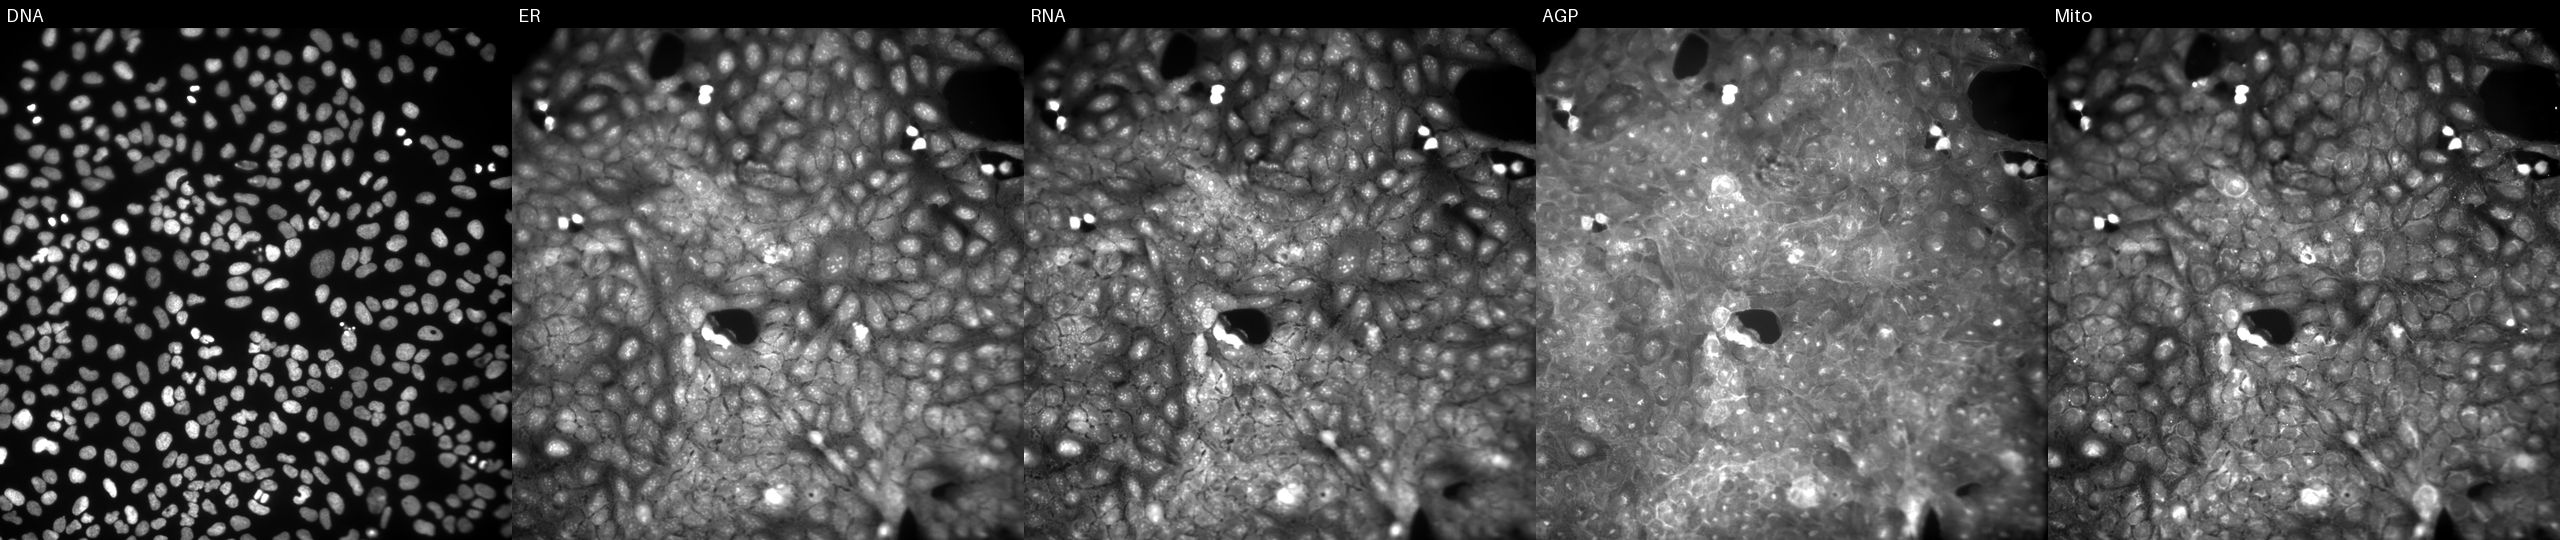
Five-channel Cell Painting image of U2OS cells treated with a small-molecule compound (InChIKey BCDYFWFMQLBQFC-UHFFFAOYSA-N). From left to right: Hoechst 33342, concanavalin A, SYTO 14, phalloidin and WGA, MitoTracker.